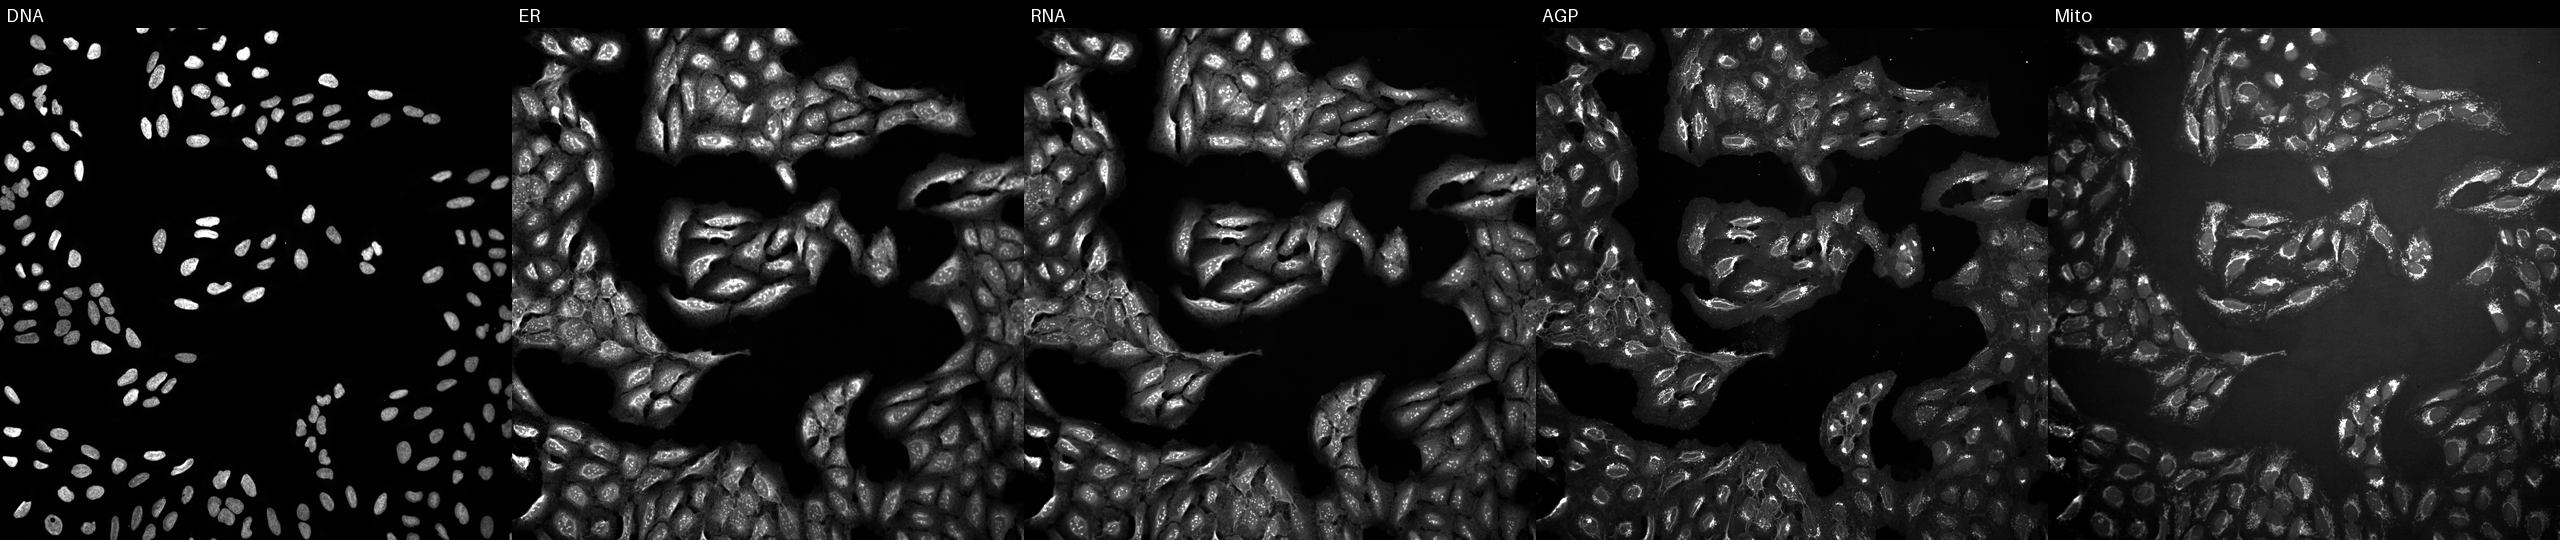
This image strip shows the five Cell Painting channels for a single field of U2OS cells treated with DMSO vehicle only (negative control). Panels show, left to right, DNA, ER, RNA, AGP, and Mito. Source 10, plate Dest210803-153958, well F24.